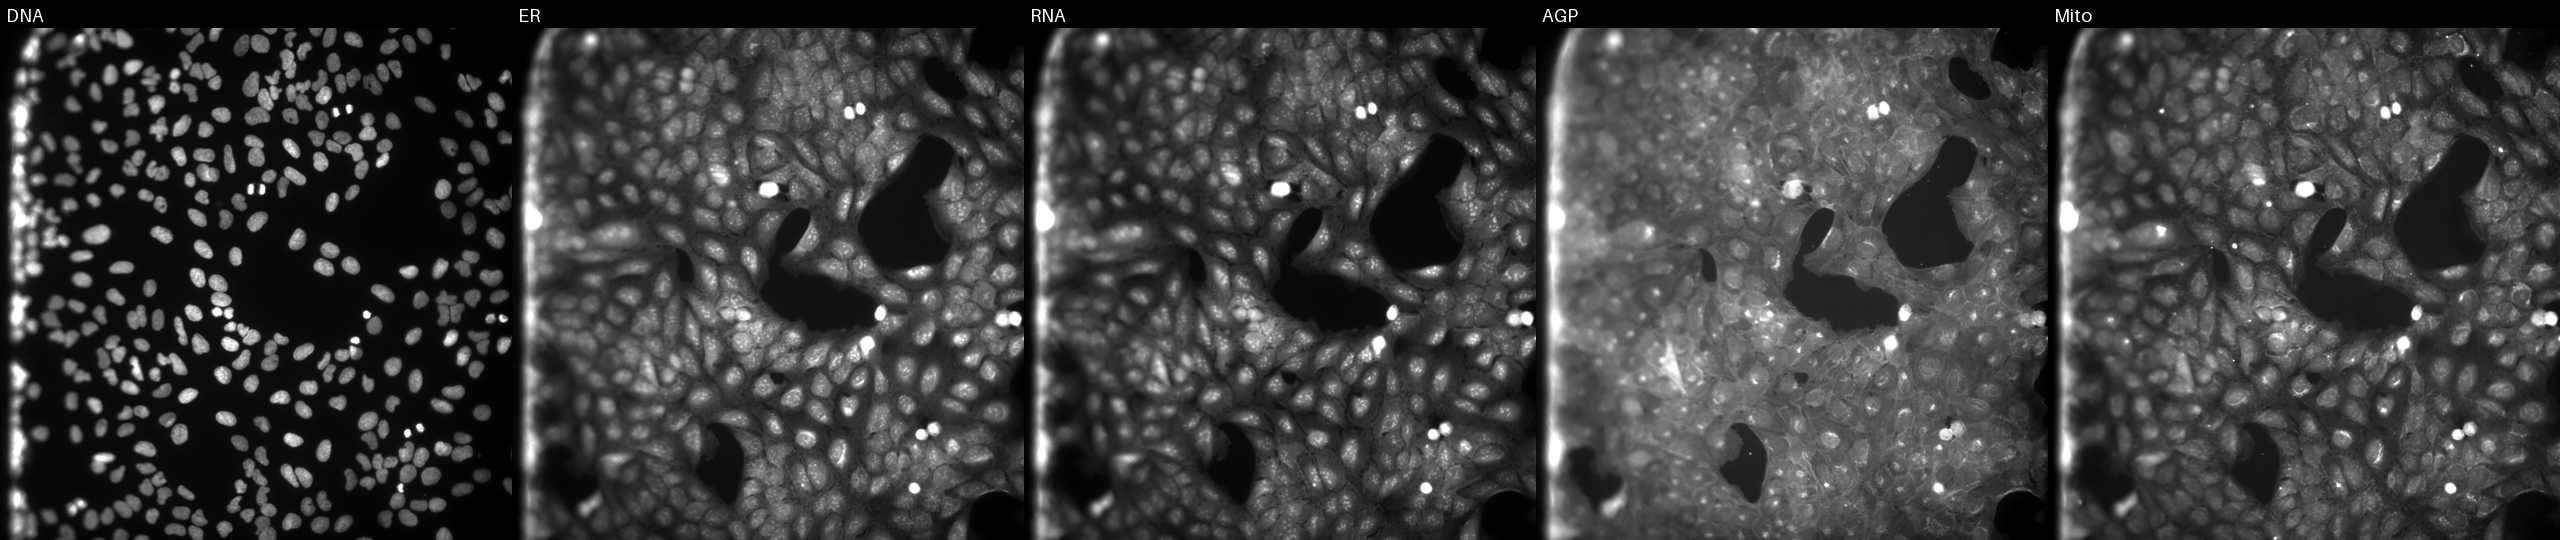
U2OS cells, Cell Painting assay, exposed to the positive-control compound aloxistatin. Channels (left→right): DNA, ER, RNA, AGP, and Mito. Each panel is percentile-stretched 16-bit fluorescence.